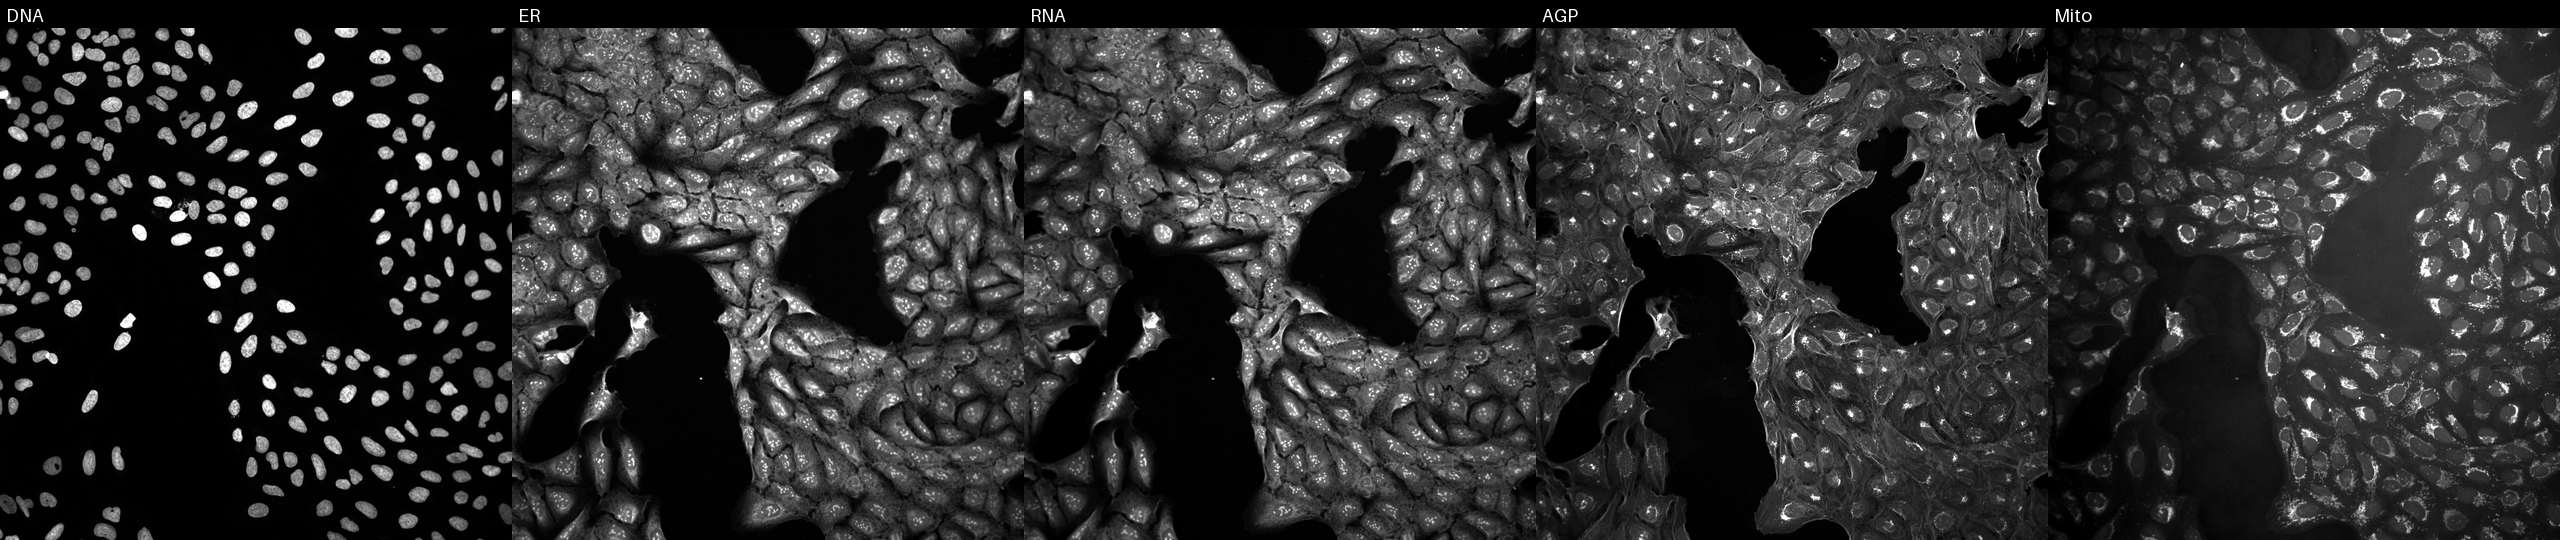
U2OS cells, Cell Painting assay, treated with DMSO vehicle only (negative control) (JUMP id JCP2022_033924). From left to right: DNA (nuclei); ER (endoplasmic reticulum); RNA (nucleoli and cytoplasmic RNA); AGP (actin cytoskeleton, Golgi, and plasma membrane); Mito (mitochondria). Each panel is percentile-stretched 16-bit fluorescence. Source 10, plate Dest210531-152149, well O23.